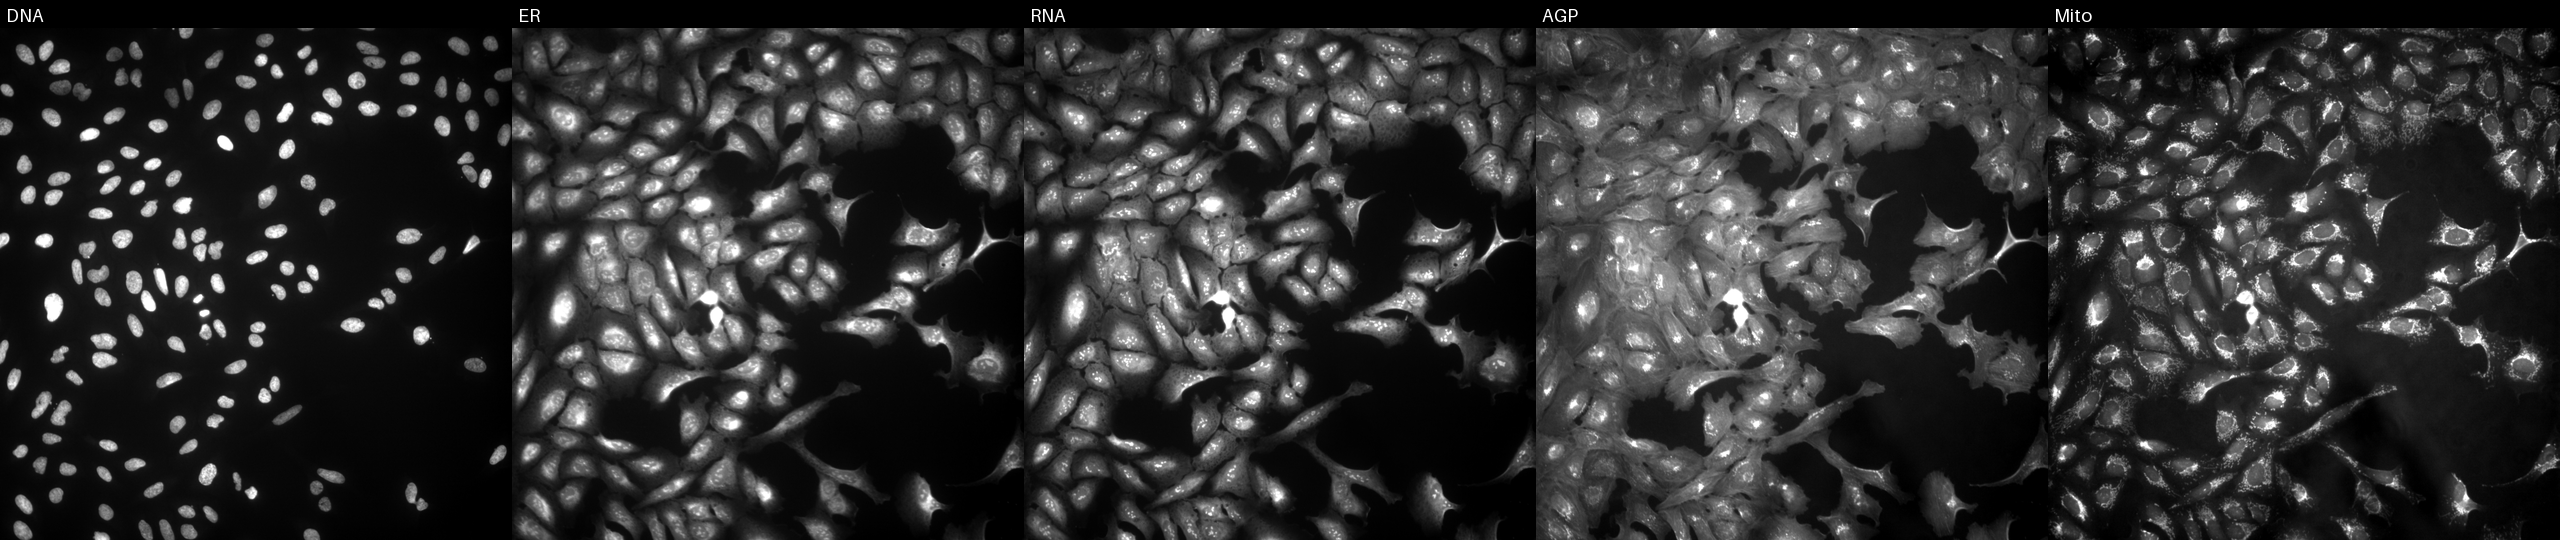
JUMP Cell Painting — ORF plate. U2OS cells with CPA2 overexpressed (ORF). Panels show, left to right, DNA (nuclei); ER (endoplasmic reticulum); RNA (nucleoli and cytoplasmic RNA); AGP (actin cytoskeleton, Golgi, and plasma membrane); Mito (mitochondria).